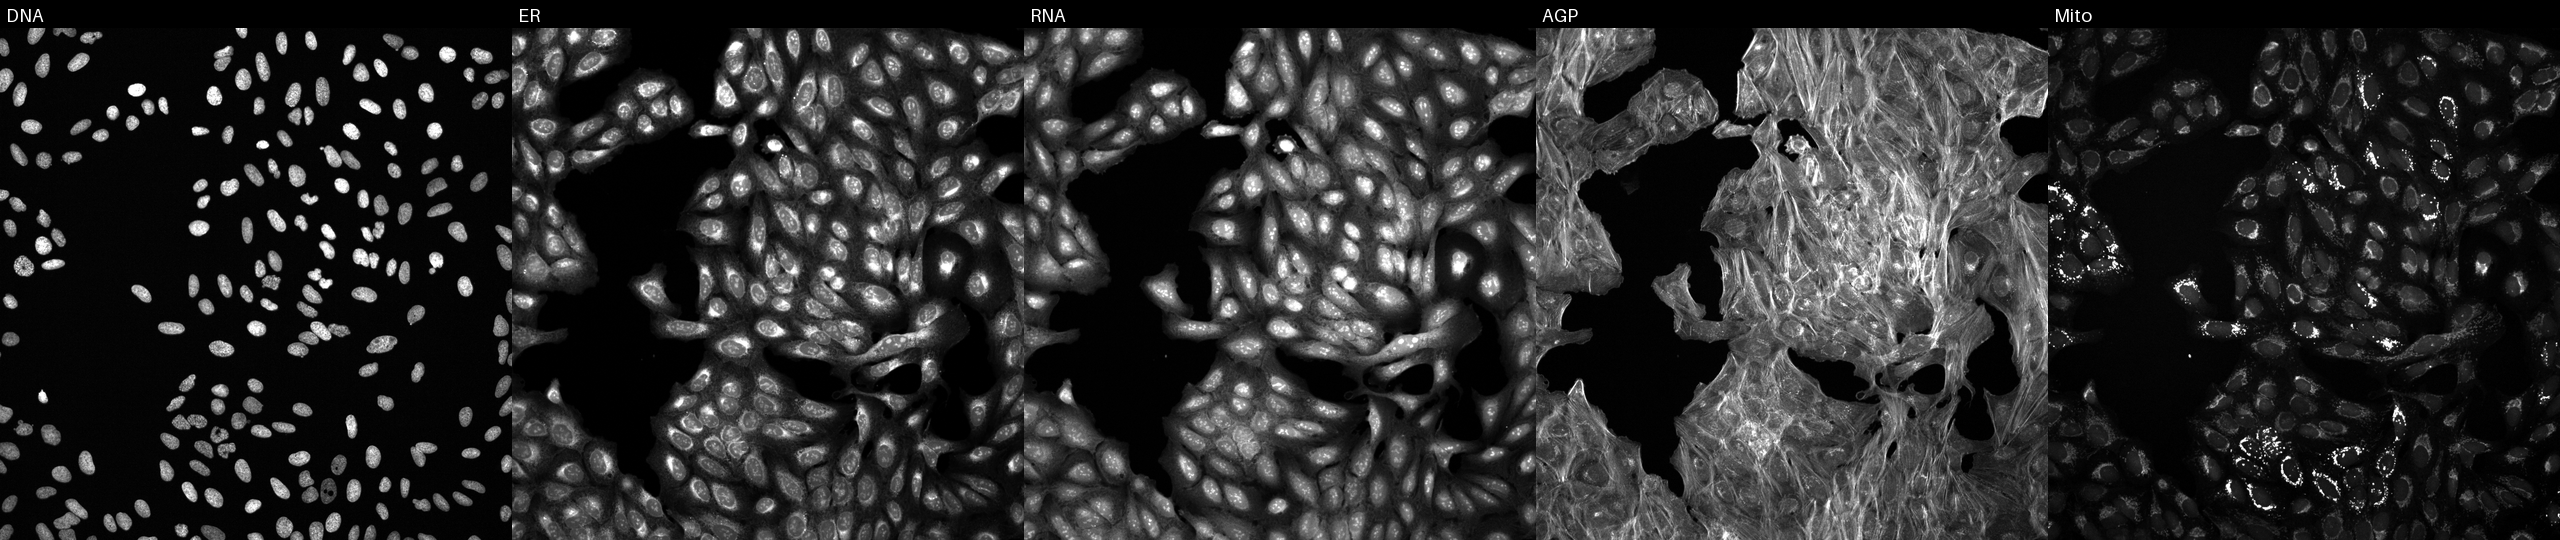
U2OS cells, Cell Painting assay, perturbed with a small-molecule compound (InChIKey DXZRBHUCOHBAHP-UHFFFAOYSA-N) [SMILES: CCOC(=O)c1c(C(C#N)C=N)c2ccc(Cl)c(Cl)c2n1C] (JUMP id JCP2022_018899). From left to right: DNA, ER, RNA, AGP, and Mito. Each panel is percentile-stretched 16-bit fluorescence.